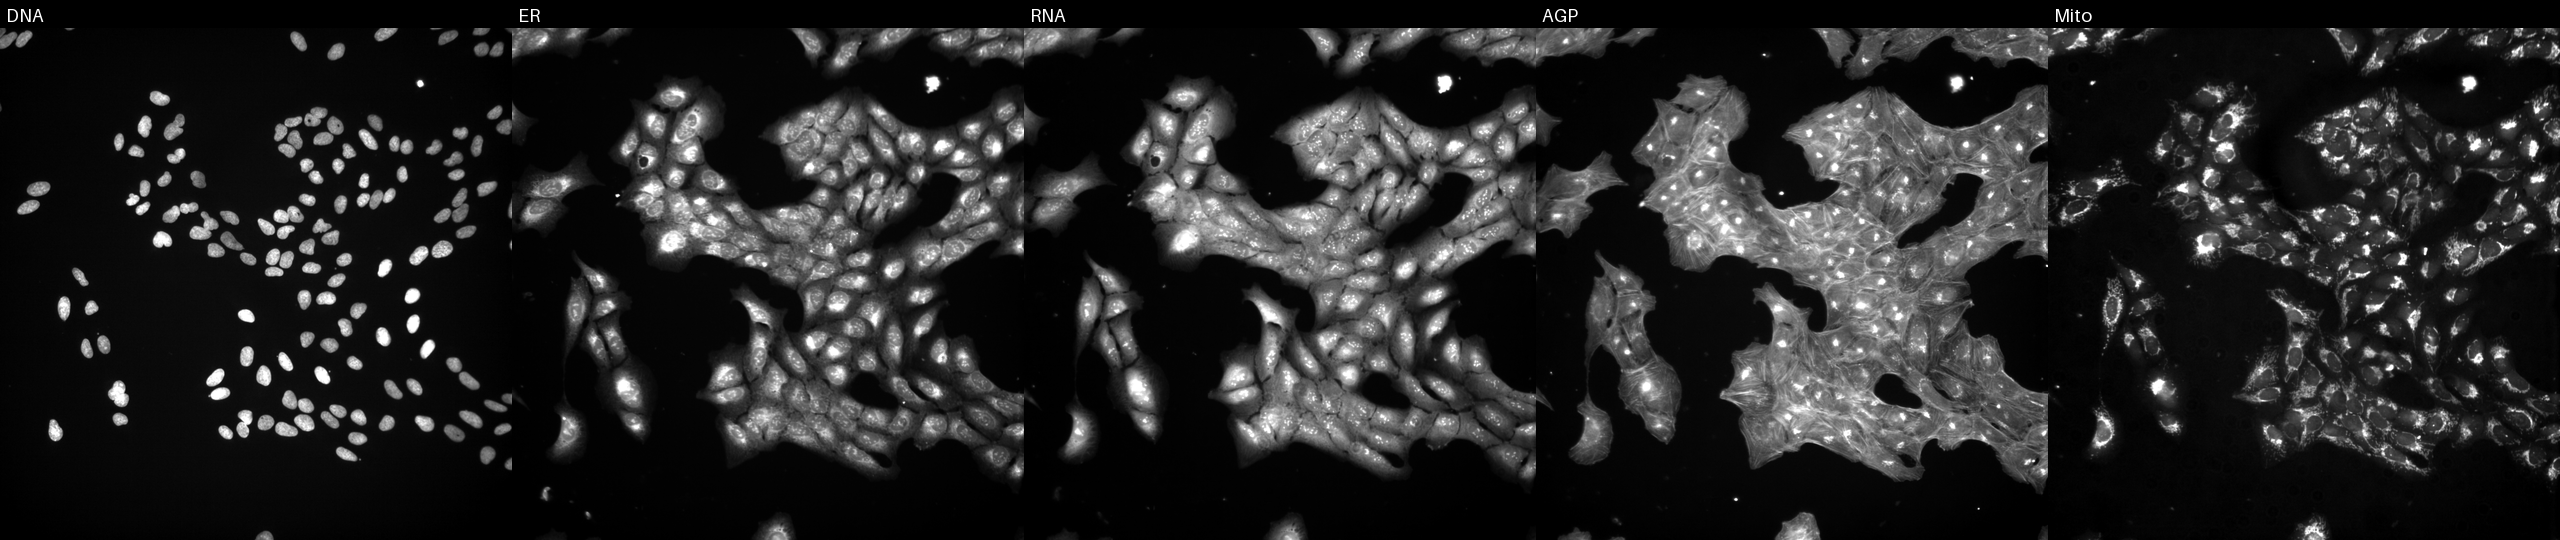
JUMP Cell Painting — TARGET2 plate. U2OS cells treated with a small-molecule compound (InChIKey SBDNJUWAMKYJOX-UHFFFAOYSA-N). The five panels, left to right, show DNA (nuclei); ER (endoplasmic reticulum); RNA (nucleoli and cytoplasmic RNA); AGP (actin cytoskeleton, Golgi, and plasma membrane); Mito (mitochondria).